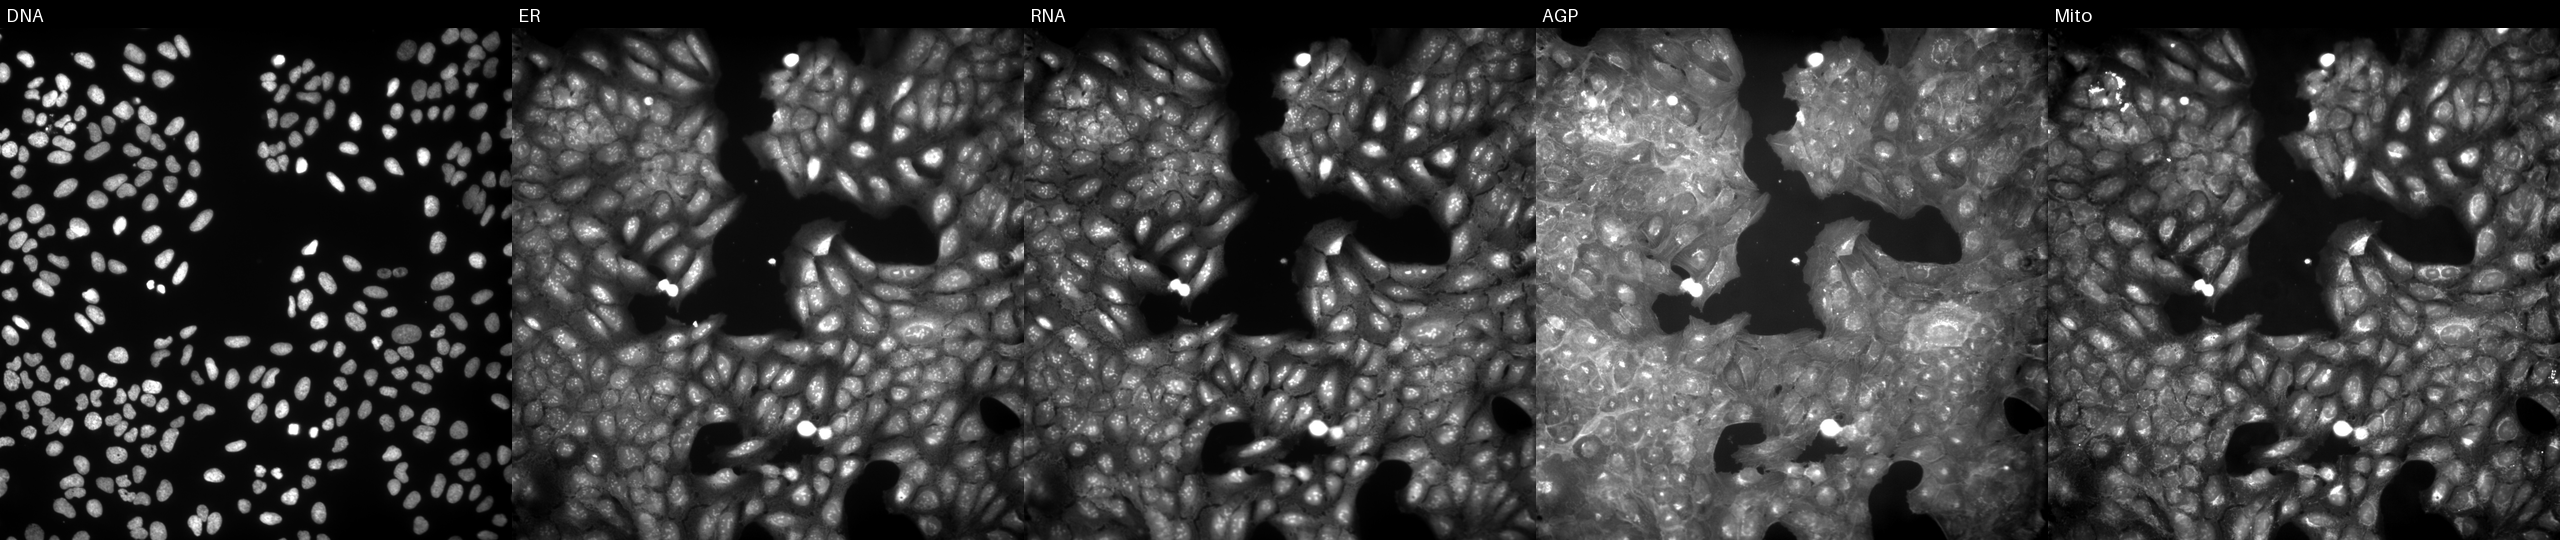
High-content fluorescence microscopy (Cell Painting). Cell line: U2OS. Perturbation: perturbed with a small-molecule compound (InChIKey MCVRPCMOTQNFQJ-UHFFFAOYSA-N). From left to right: DNA, ER, RNA, AGP, and Mito. Source 9, plate GR00003381, well Z20.